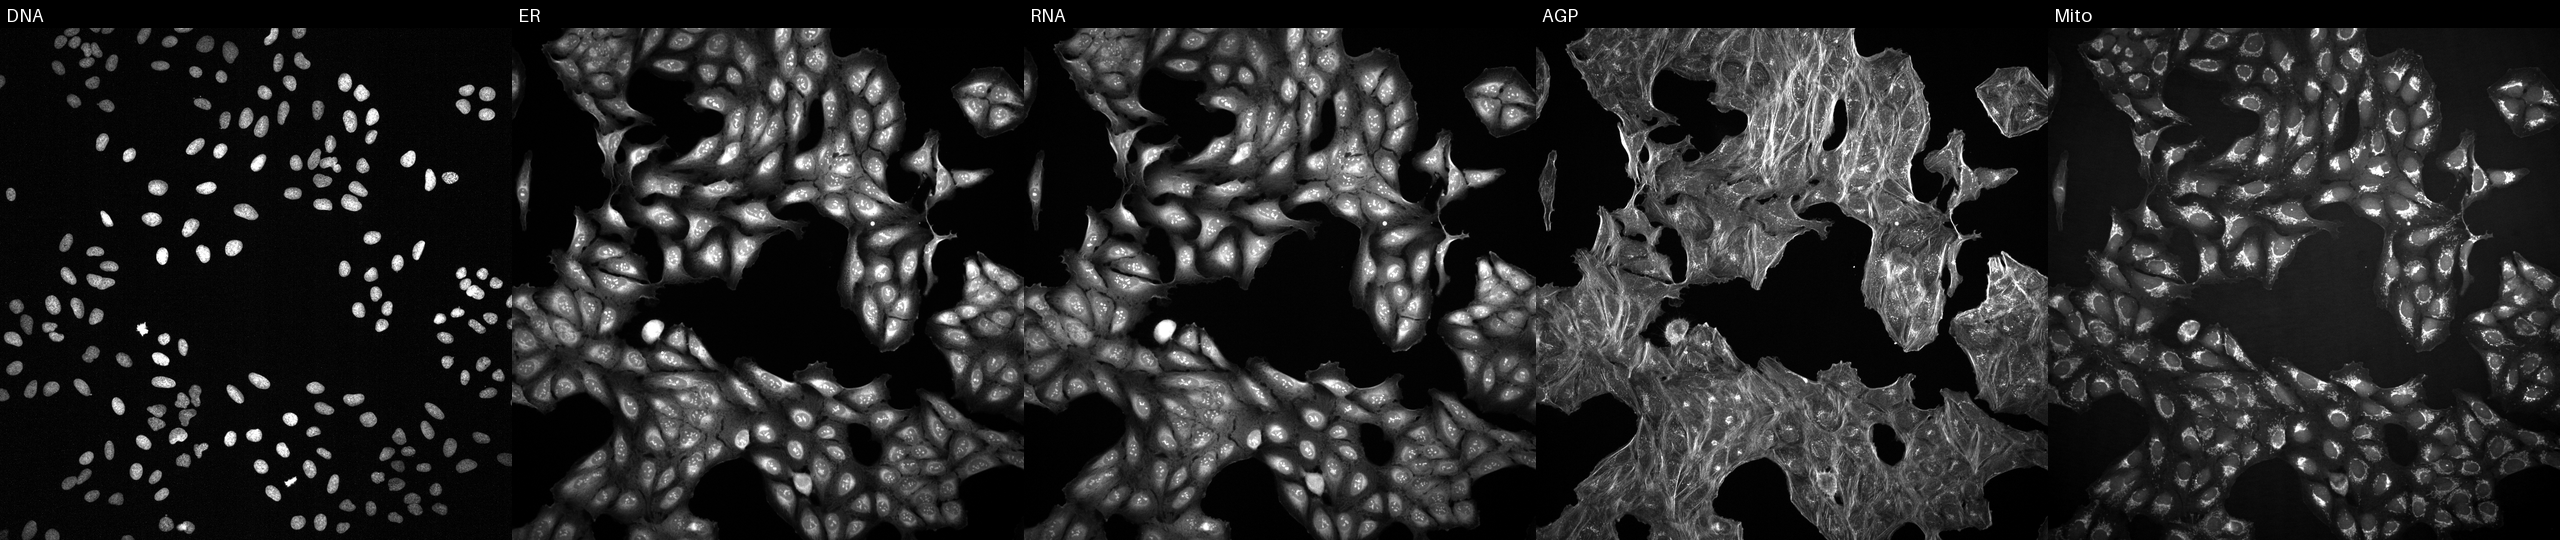
U2OS cells, Cell Painting assay, treated with a small-molecule compound (InChIKey SVMHYHIZWOJKDL-UHFFFAOYSA-N) (JUMP id JCP2022_085892). Channels (left→right): Hoechst 33342, concanavalin A, SYTO 14, phalloidin and WGA, MitoTracker. Each panel is percentile-stretched 16-bit fluorescence.